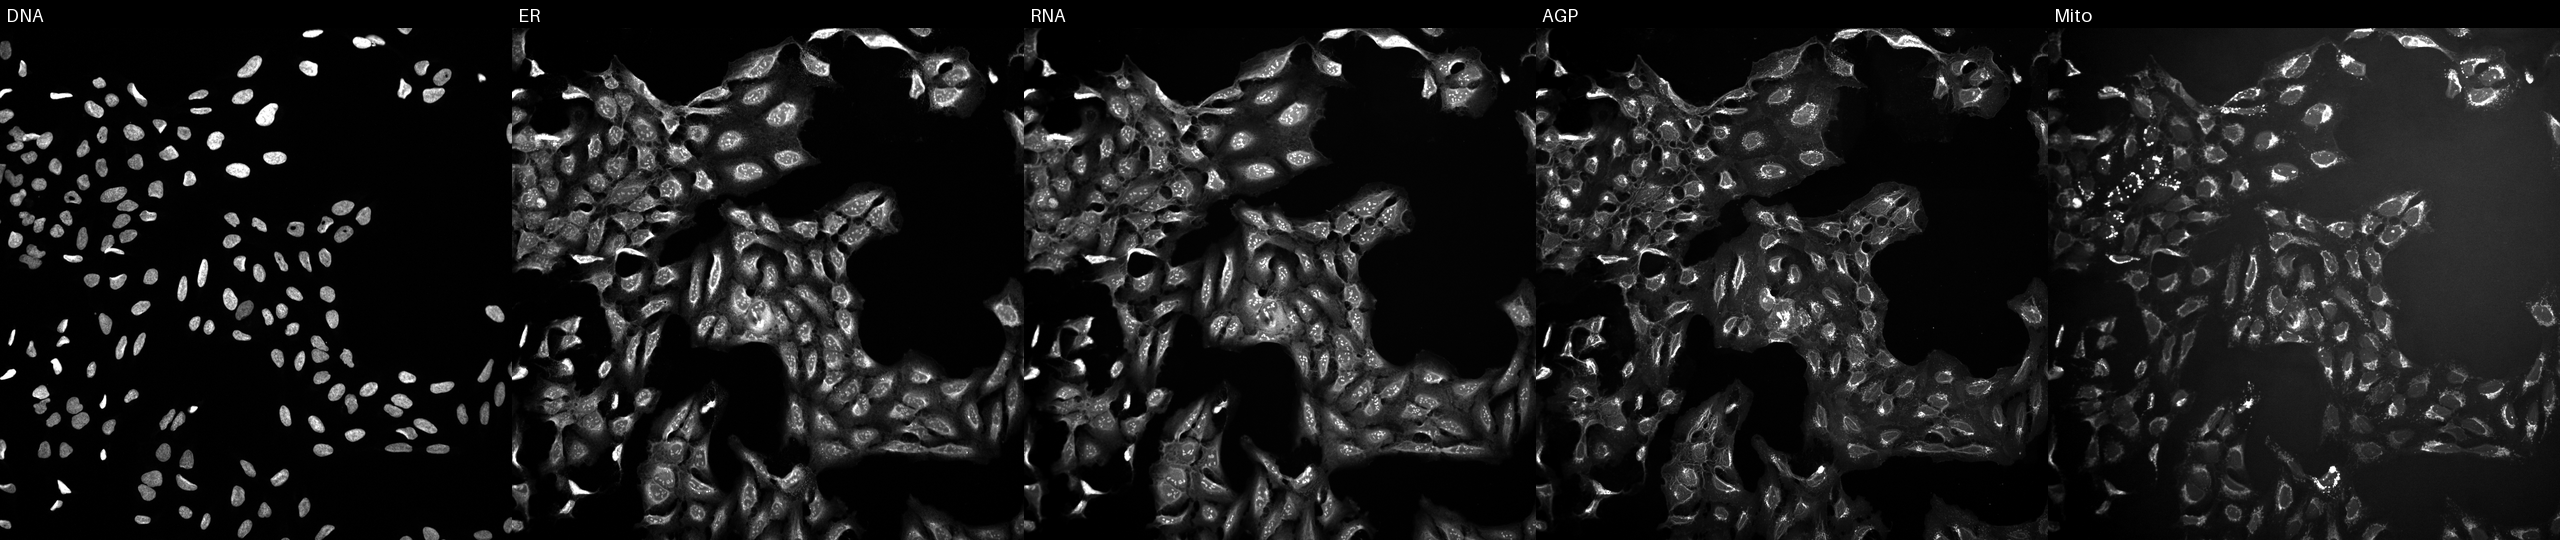
High-content fluorescence microscopy (Cell Painting). Cell line: U2OS. Perturbation: treated with DMSO vehicle only (negative control). Channels (left→right): Hoechst 33342, concanavalin A, SYTO 14, phalloidin and WGA, MitoTracker. Source 10, plate Dest210803-153958, well K14.